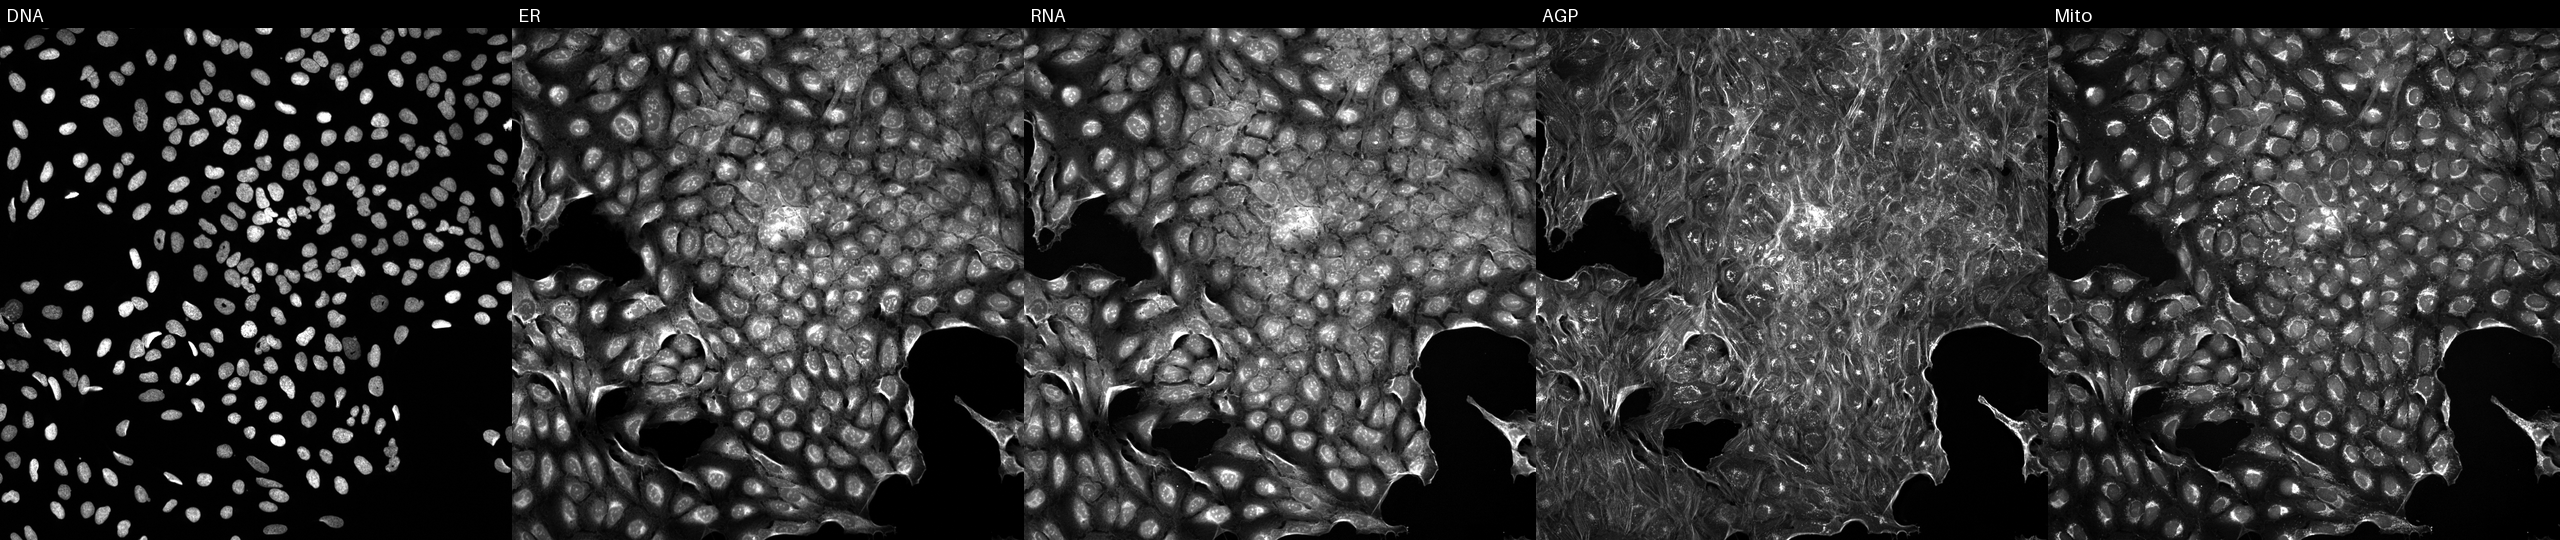
Five-channel Cell Painting image of U2OS cells treated with DMSO vehicle only (negative control) (JUMP id JCP2022_033924). The five panels, left to right, show DNA, ER, RNA, AGP, and Mito.